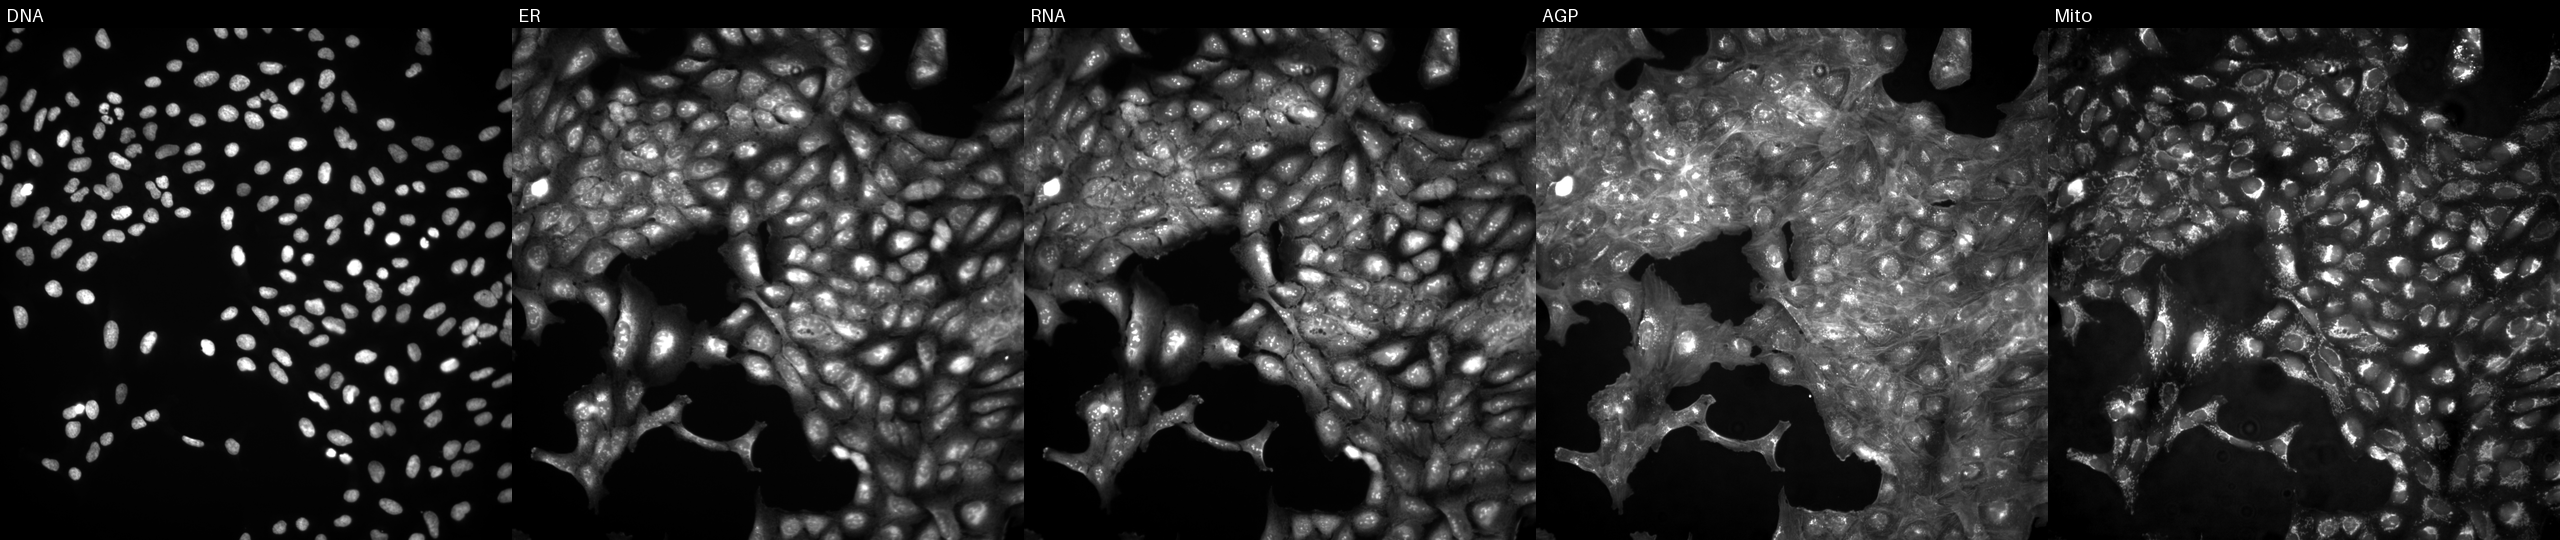
U2OS cells, Cell Painting assay, untreated (empty-well control). Panels show, left to right, DNA (nuclei); ER (endoplasmic reticulum); RNA (nucleoli and cytoplasmic RNA); AGP (actin cytoskeleton, Golgi, and plasma membrane); Mito (mitochondria). Each panel is percentile-stretched 16-bit fluorescence.